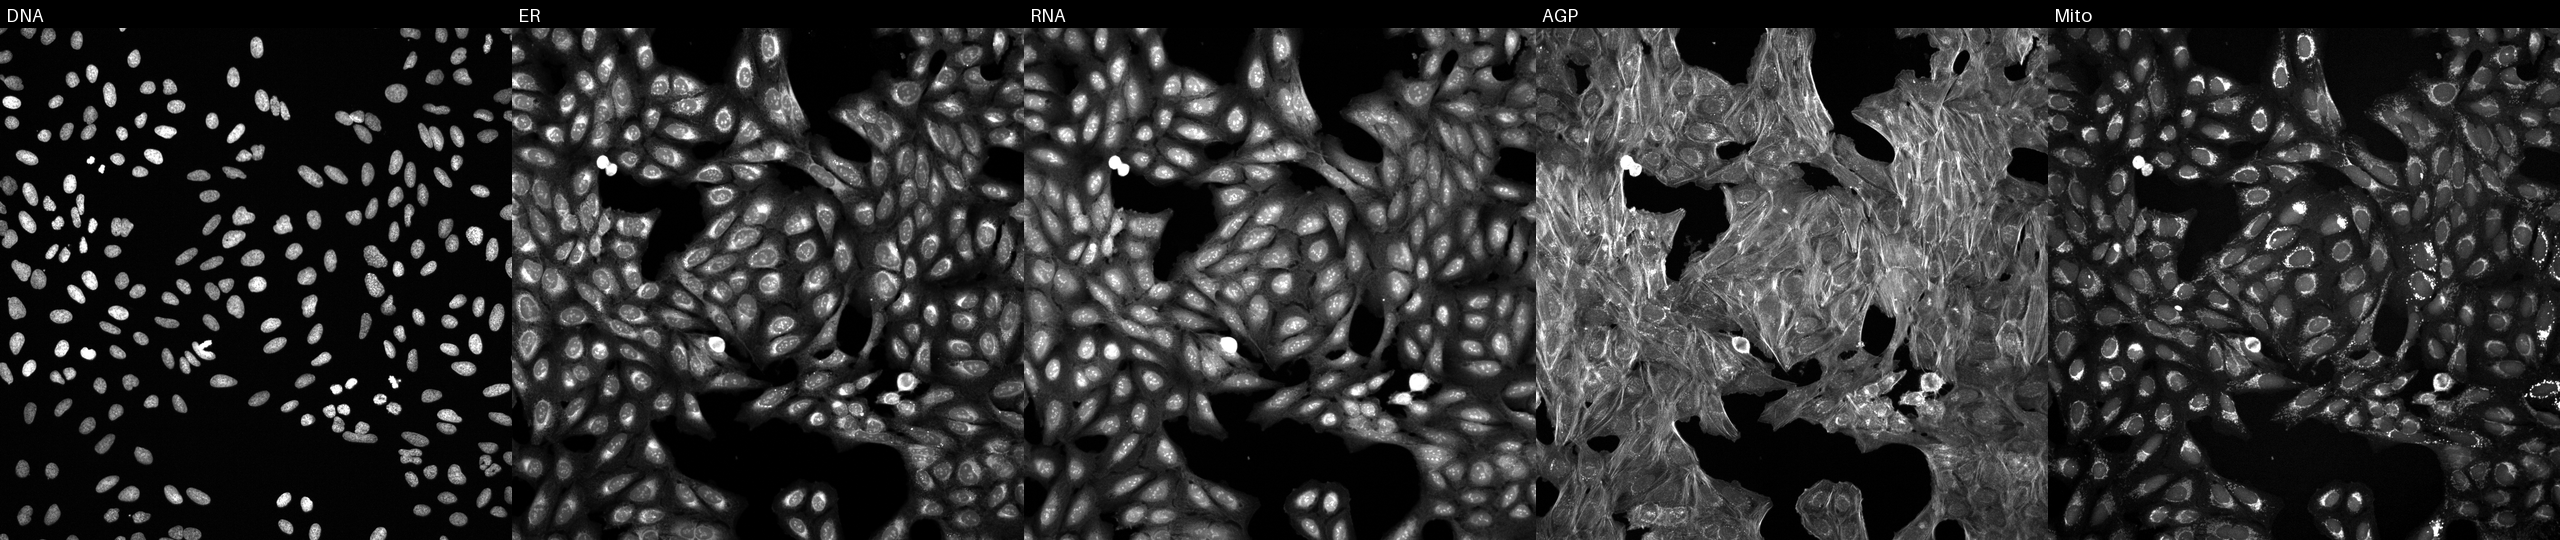
Five-channel Cell Painting image of U2OS cells exposed to a small-molecule compound (JUMP id JCP2022_046304). The five panels, left to right, show Hoechst 33342, concanavalin A, SYTO 14, phalloidin and WGA, MitoTracker.